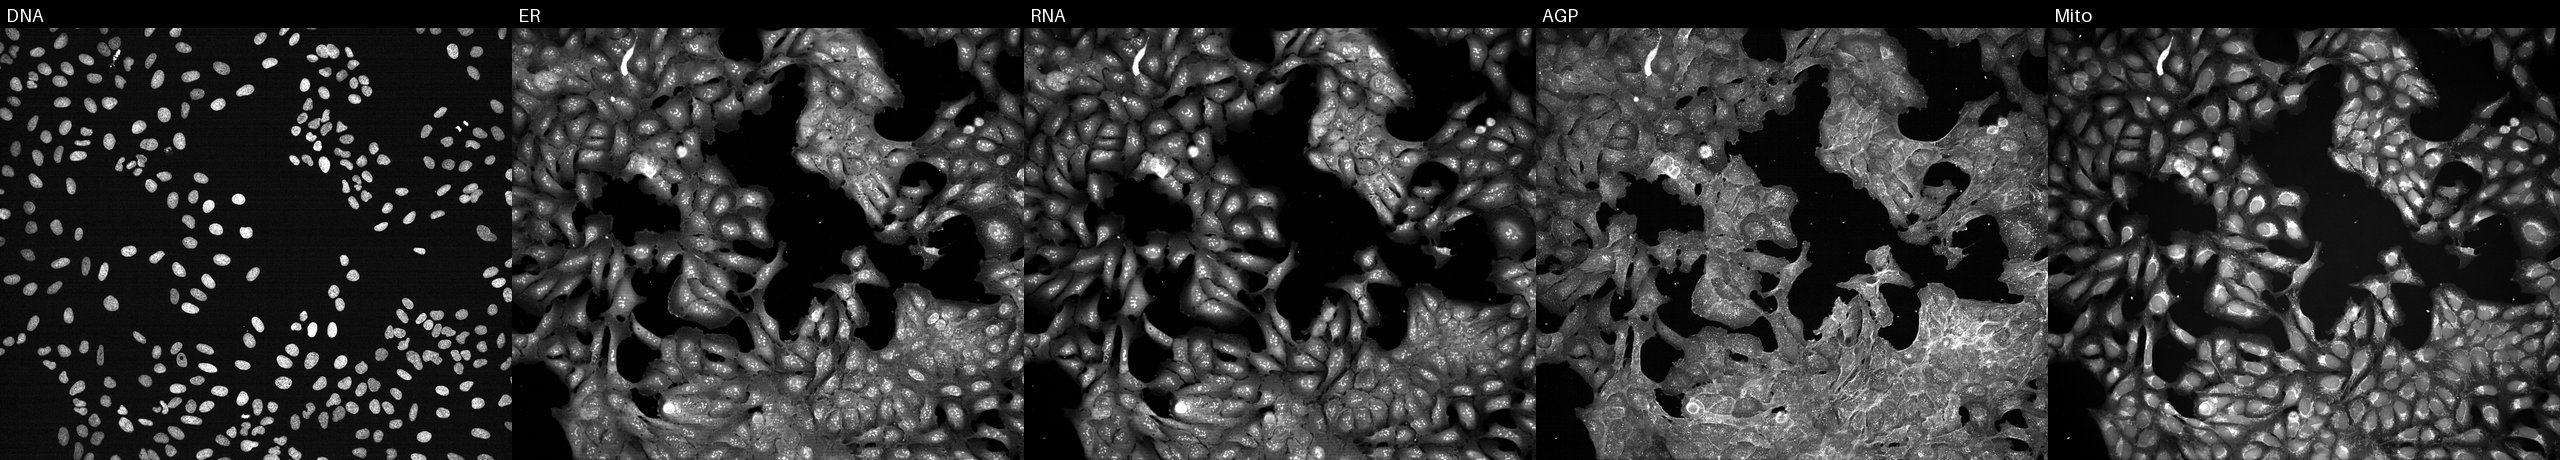
Five-channel Cell Painting image of U2OS cells exposed to a small-molecule compound (InChIKey HCRKCZRJWPKOAR-UHFFFAOYSA-N) (JUMP id JCP2022_029365). The five panels, left to right, show DNA (nuclei); ER (endoplasmic reticulum); RNA (nucleoli and cytoplasmic RNA); AGP (actin cytoskeleton, Golgi, and plasma membrane); Mito (mitochondria). Source 7, plate CP2-SC1-25, well B19.